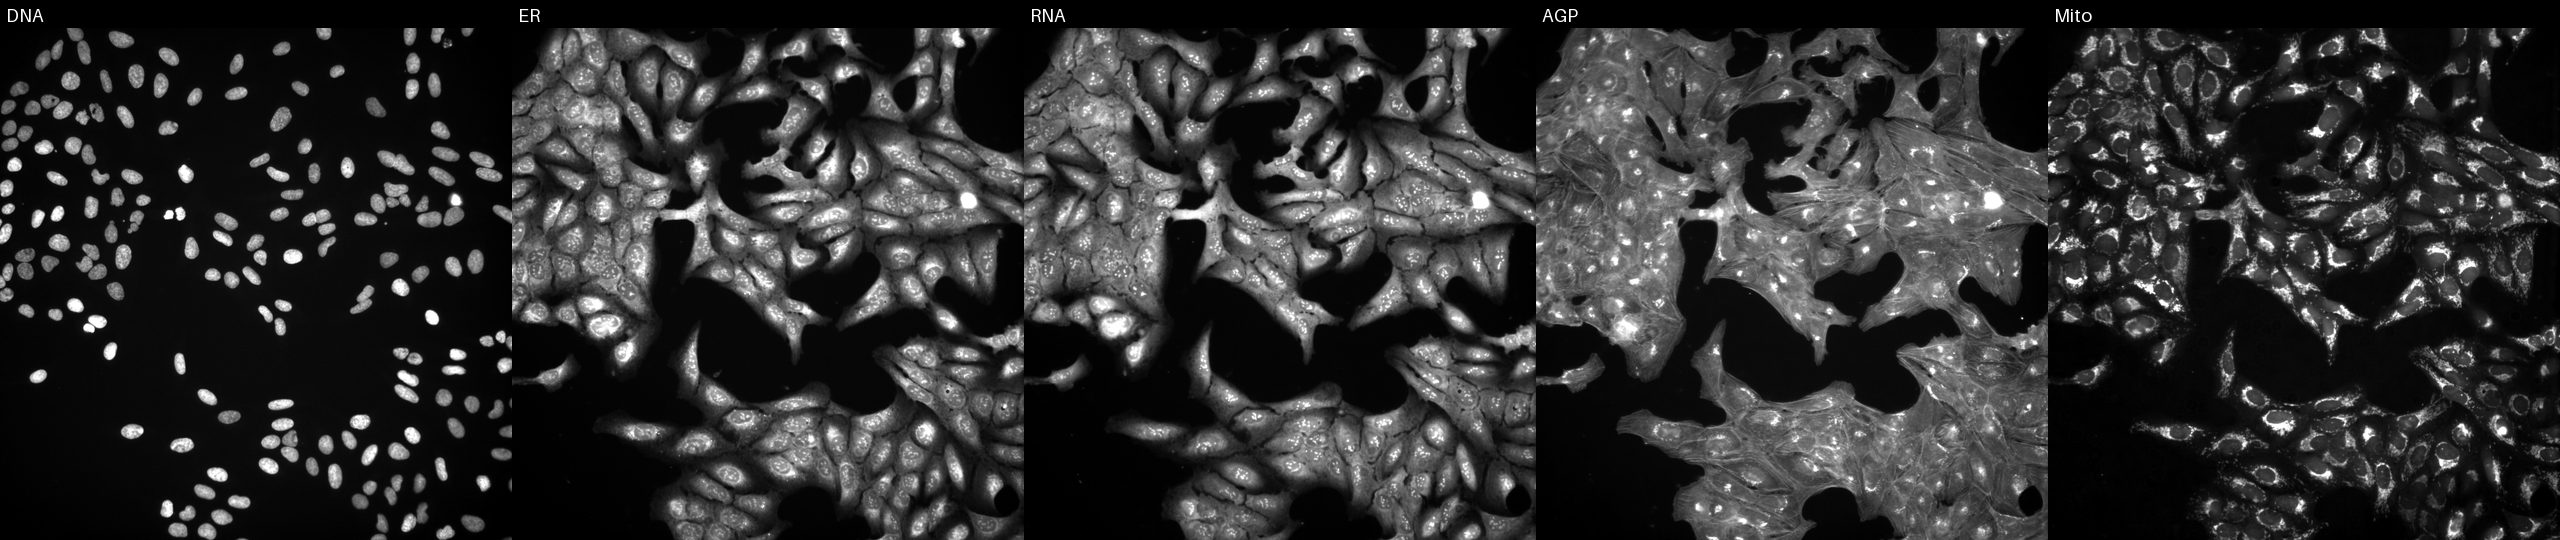
High-content fluorescence microscopy (Cell Painting). Cell line: U2OS. Perturbation: exposed to a small-molecule compound (InChIKey JYZYRWKMYUFOSN-UHFFFAOYSA-N). Panels show, left to right, DNA, ER, RNA, AGP, and Mito.